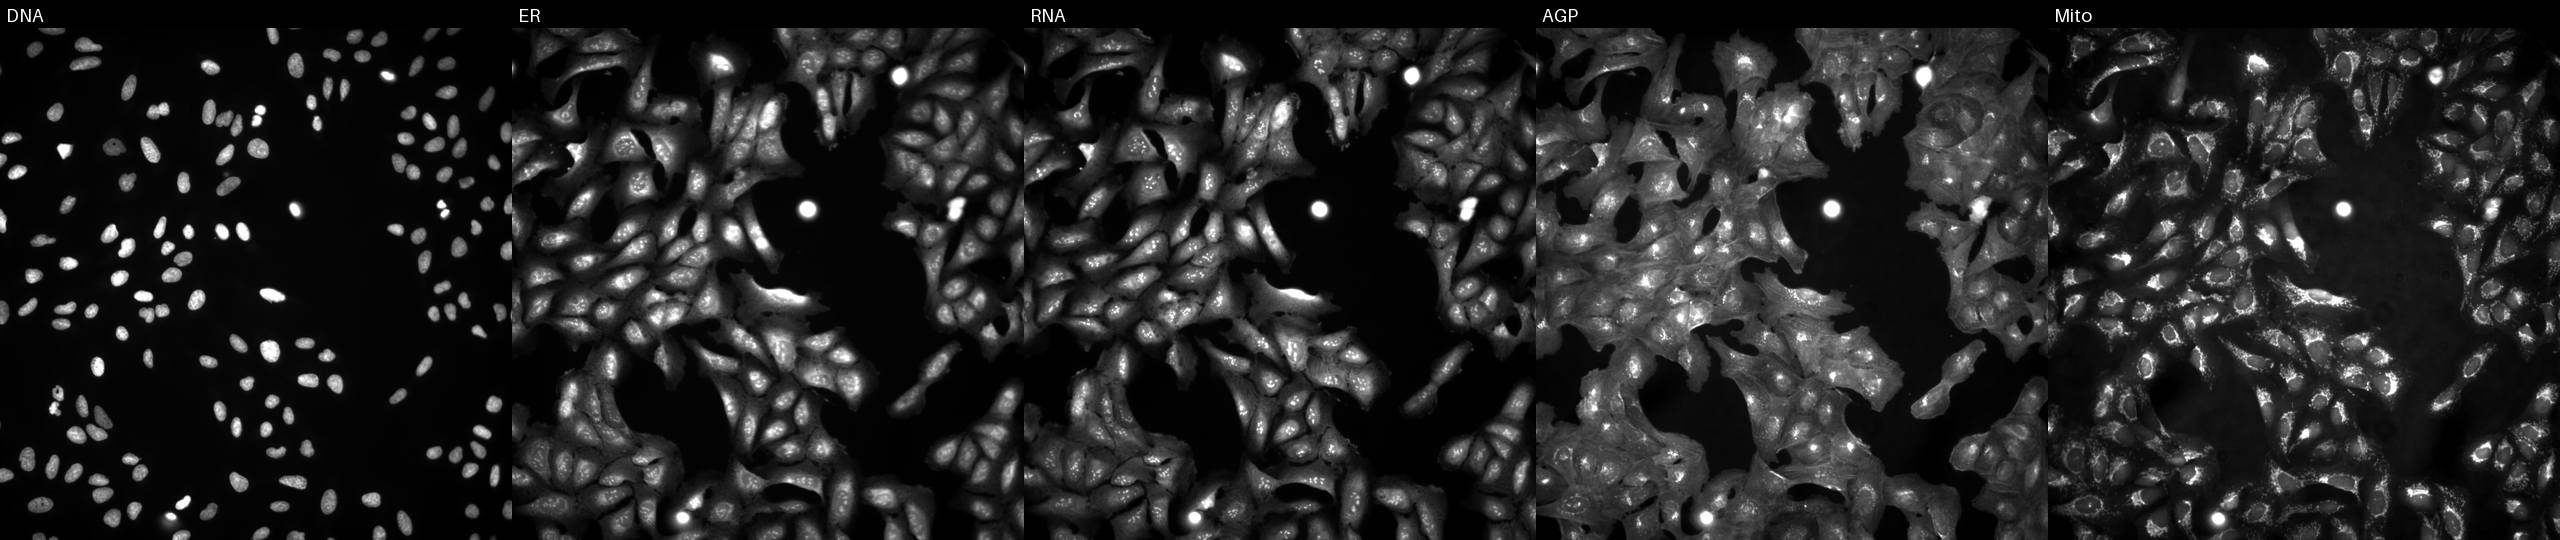
Five-channel Cell Painting image of U2OS cells in an empty control well (no perturbation) (JUMP id JCP2022_999999). Channels (left→right): DNA (nuclei); ER (endoplasmic reticulum); RNA (nucleoli and cytoplasmic RNA); AGP (actin cytoskeleton, Golgi, and plasma membrane); Mito (mitochondria).